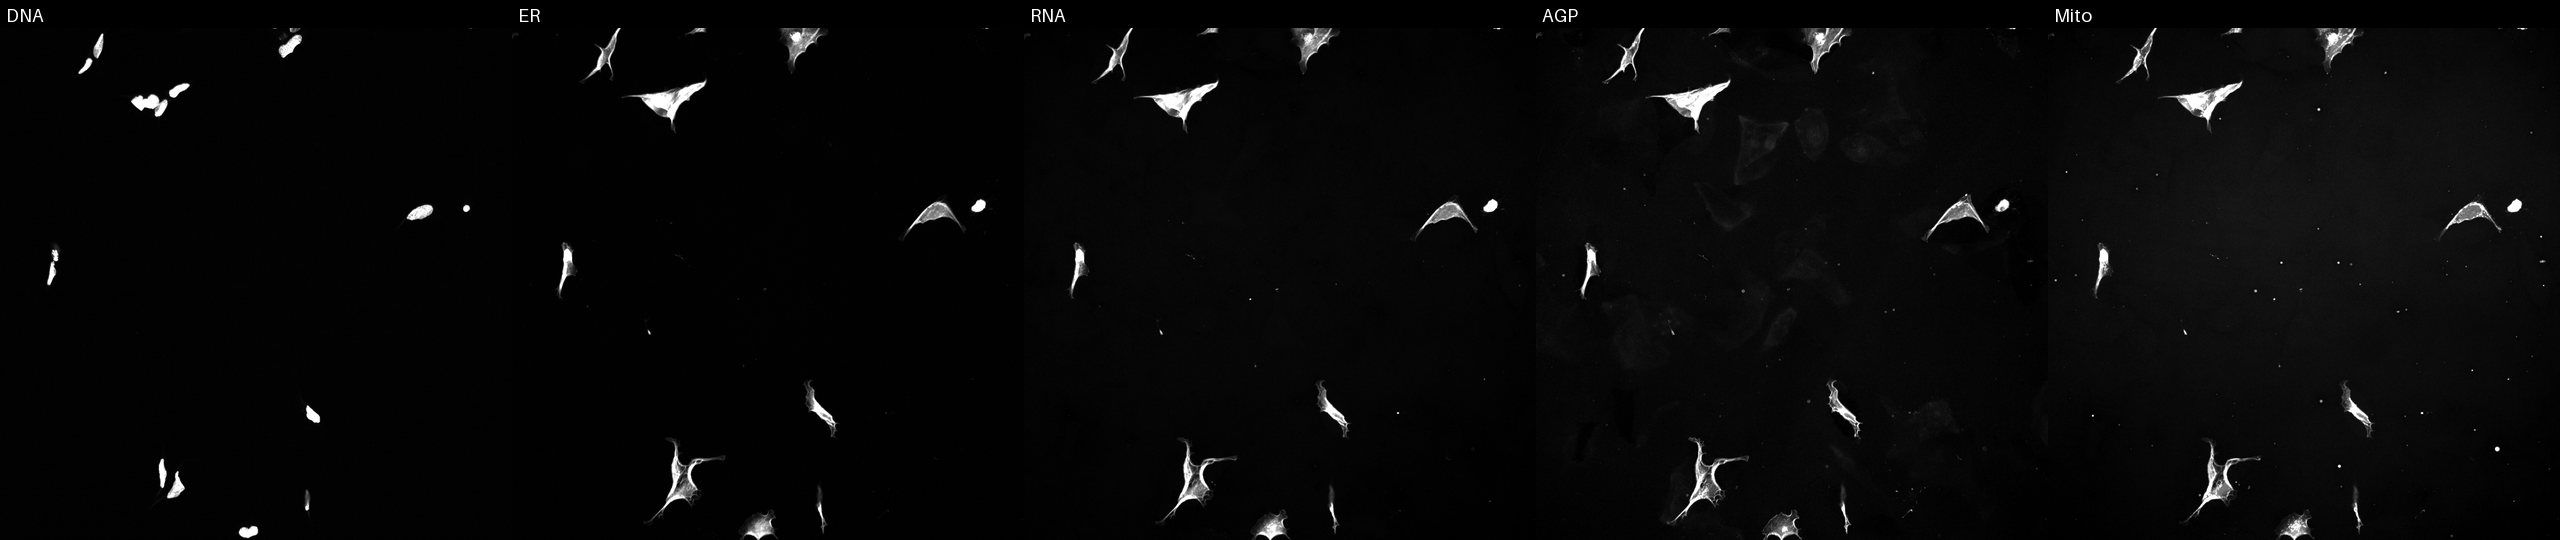
JUMP Cell Painting — TARGET2 plate. U2OS cells treated with a small-molecule compound (InChIKey YKJYKKNCCRKFSL-UHFFFAOYSA-N) [SMILES: COc1ccc(CC2NCC(O)C2OC(C)=O)cc1]. The five panels, left to right, show DNA (nuclei); ER (endoplasmic reticulum); RNA (nucleoli and cytoplasmic RNA); AGP (actin cytoskeleton, Golgi, and plasma membrane); Mito (mitochondria). Source 5, plate ACPJUM051, well L09.